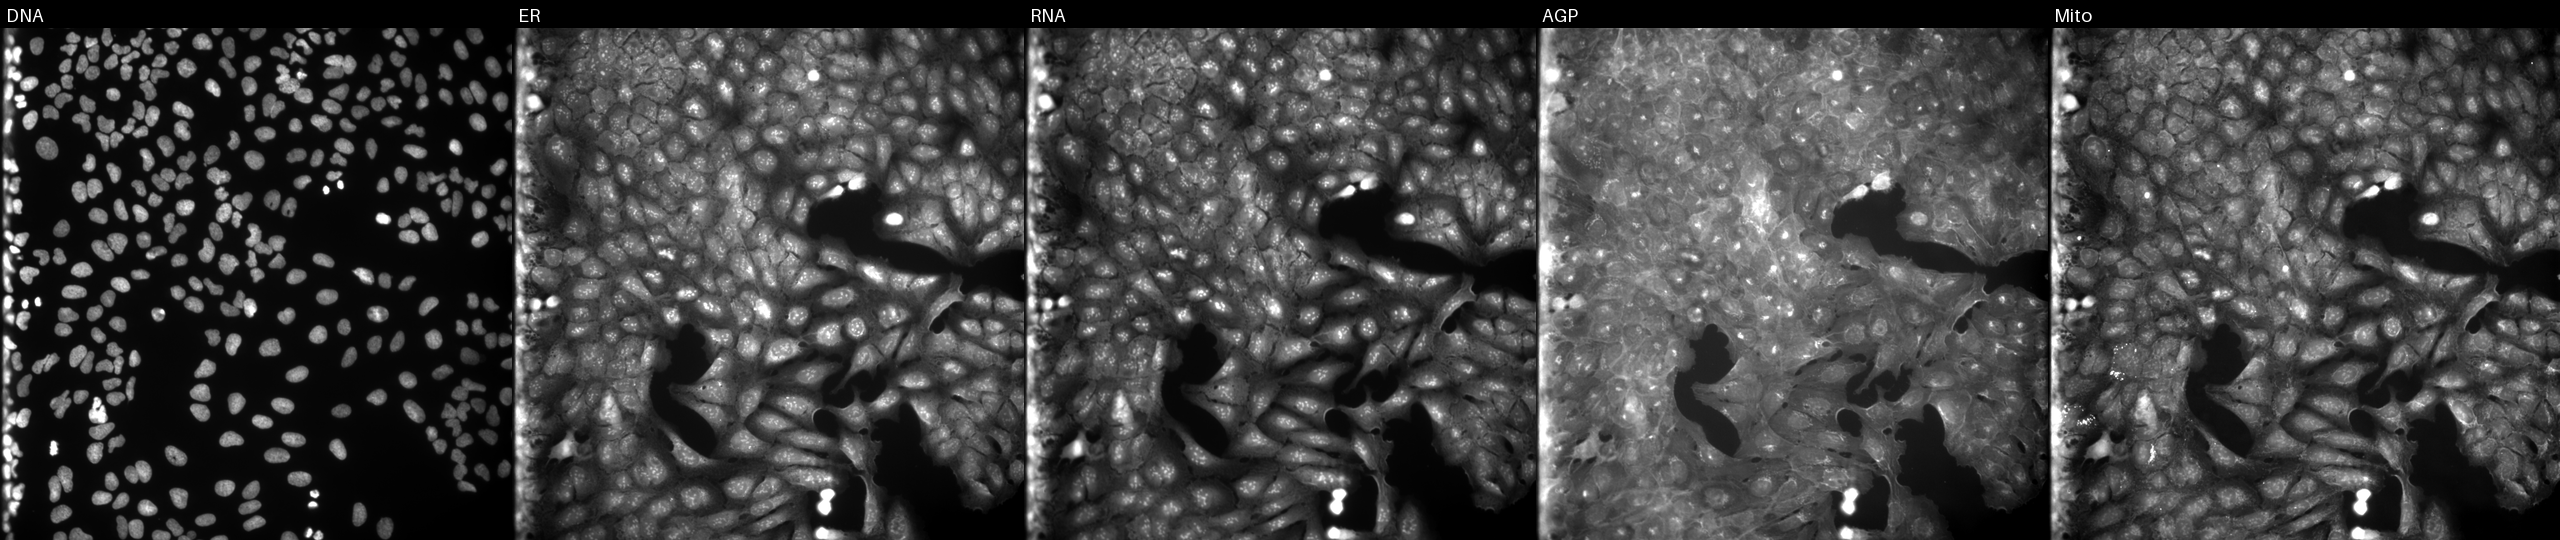
High-content fluorescence microscopy (Cell Painting). Cell line: U2OS. Perturbation: treated with a small-molecule compound (InChIKey SDWPXJUXCLOURP-UHFFFAOYSA-N) [SMILES: CCCCCn1c(C)c2c(OCC)cccc(=O)c2c1C]. Channels (left→right): Hoechst 33342, concanavalin A, SYTO 14, phalloidin and WGA, MitoTracker.